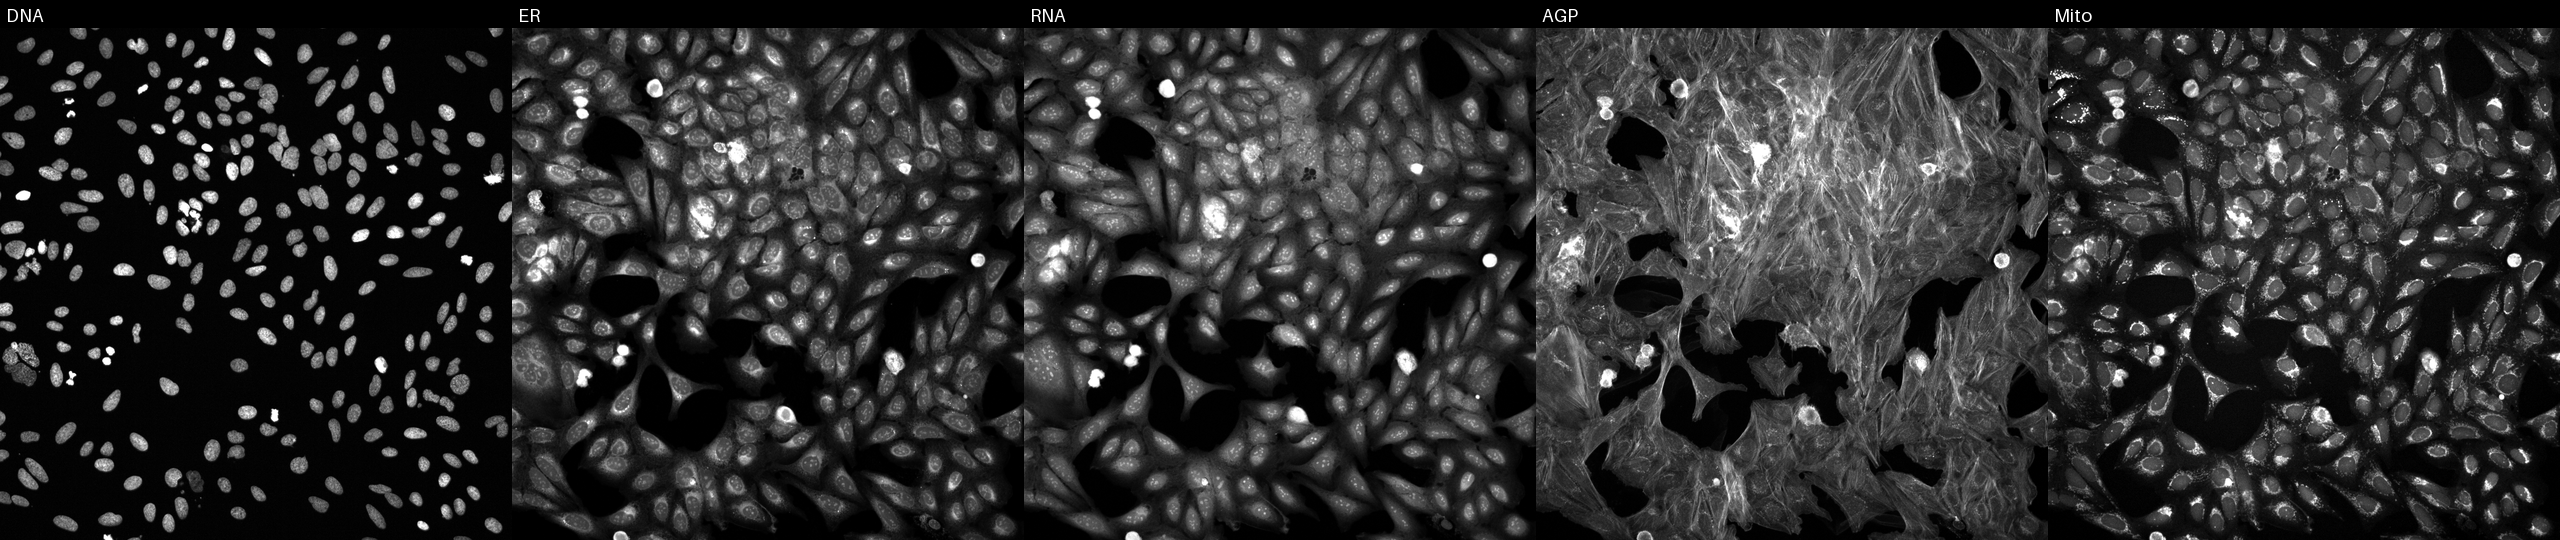
This image strip shows the five Cell Painting channels for a single field of U2OS cells perturbed with a small-molecule compound (InChIKey LLVZBTWPGQVVLW-UHFFFAOYSA-N) [SMILES: COCC(=O)NCC=Cc1ccc2[nH]cnc(=Nc3ccc(Oc4ccc(C)nc4)c(C)c3)c2c1]. From left to right: DNA, ER, RNA, AGP, and Mito.